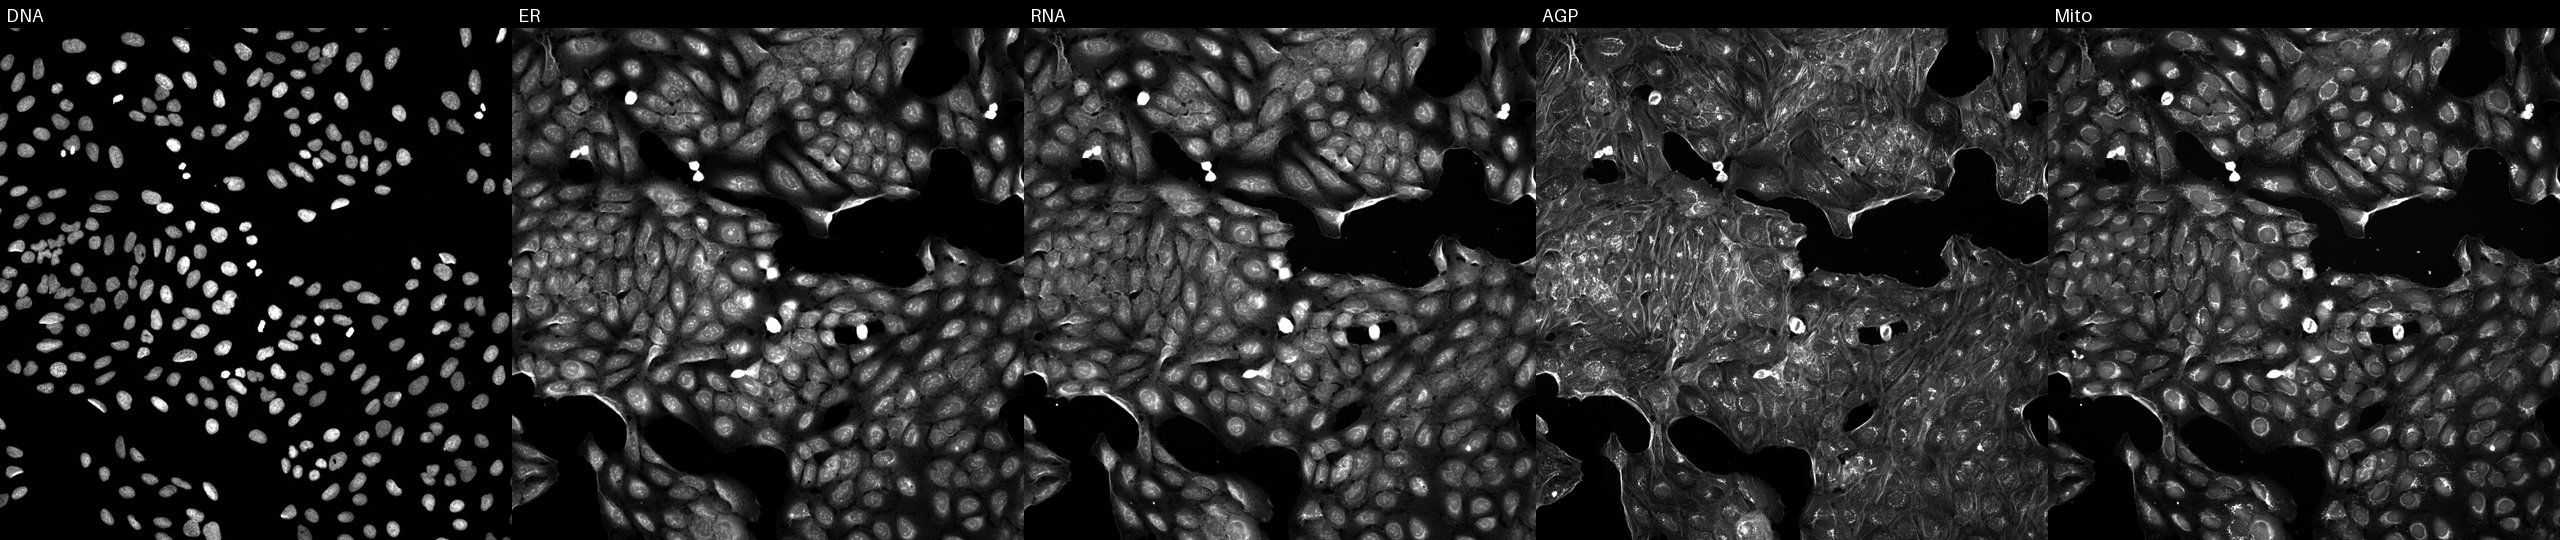
U2OS cells, Cell Painting assay, treated with a small-molecule compound (InChIKey APRACKIZNDJDDJ-UHFFFAOYSA-N). From left to right: DNA (nuclei); ER (endoplasmic reticulum); RNA (nucleoli and cytoplasmic RNA); AGP (actin cytoskeleton, Golgi, and plasma membrane); Mito (mitochondria). Each panel is percentile-stretched 16-bit fluorescence.